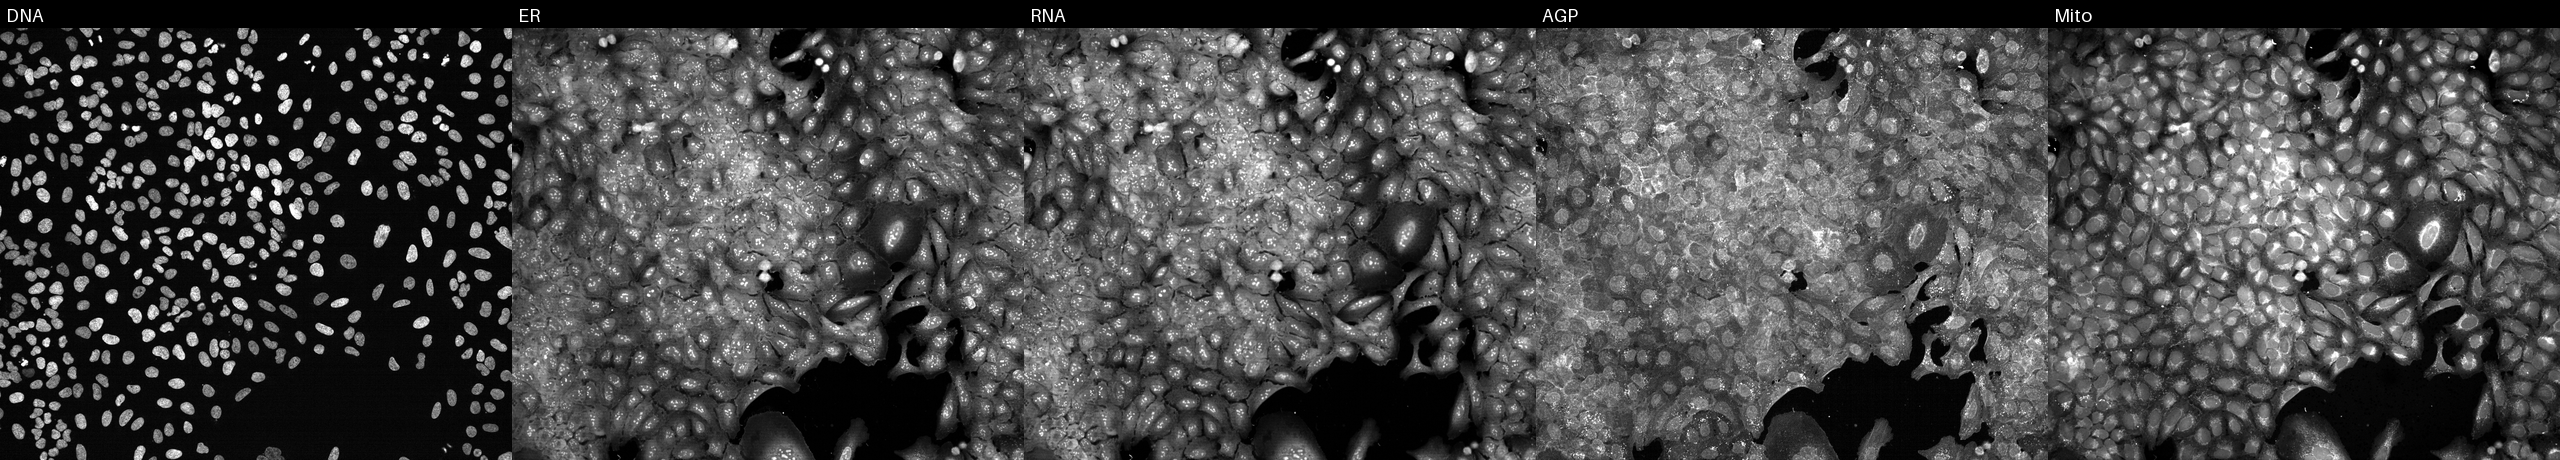
JUMP Cell Painting — CRISPR plate. U2OS cells following CRISPR knockout of HBZ (JUMP id JCP2022_803030). From left to right: DNA (nuclei); ER (endoplasmic reticulum); RNA (nucleoli and cytoplasmic RNA); AGP (actin cytoskeleton, Golgi, and plasma membrane); Mito (mitochondria).